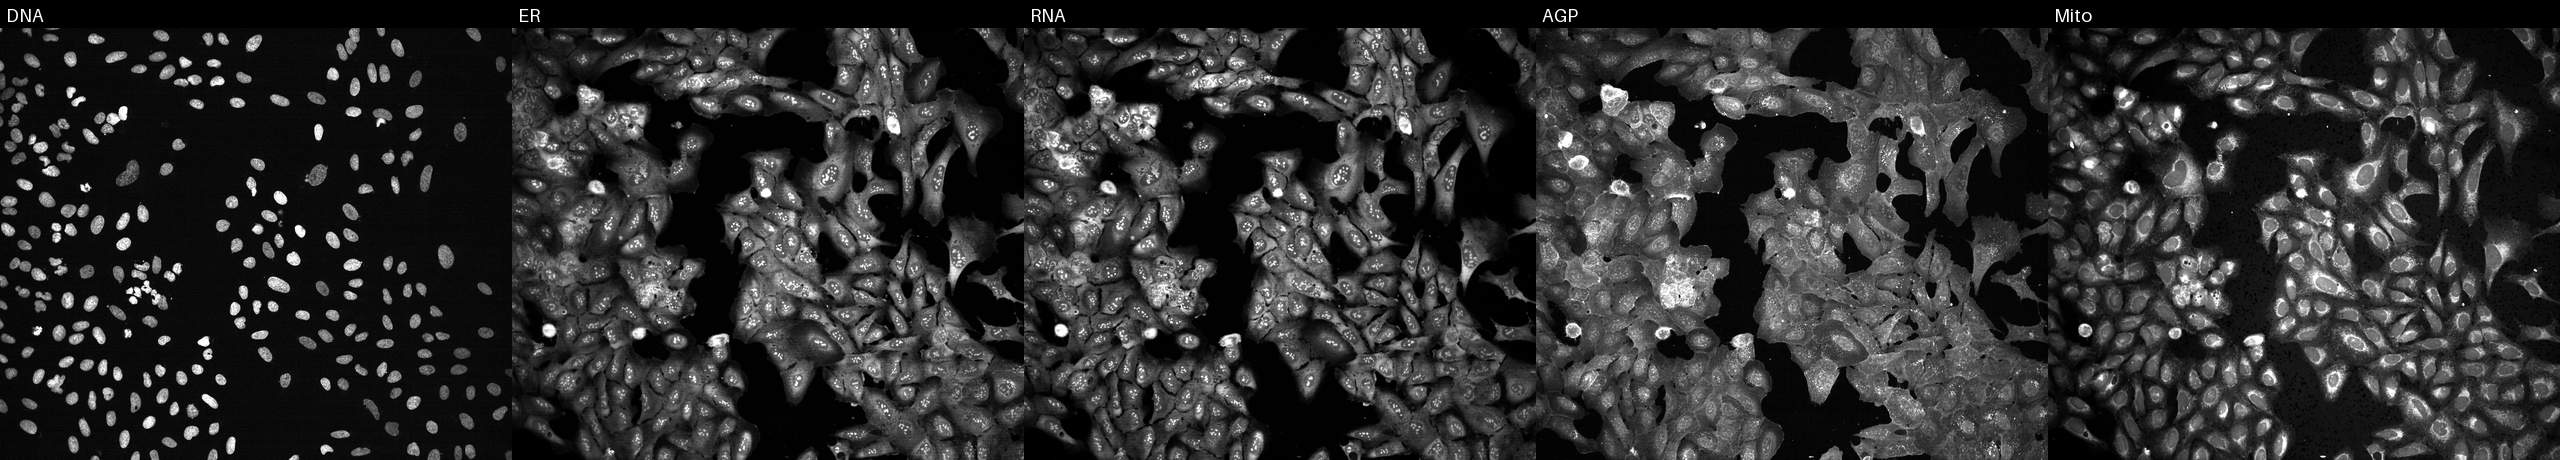
JUMP Cell Painting — CRISPR plate. U2OS cells CRISPR-edited to disrupt AKR1B1 (JUMP id JCP2022_800362). From left to right: Hoechst 33342, concanavalin A, SYTO 14, phalloidin and WGA, MitoTracker.